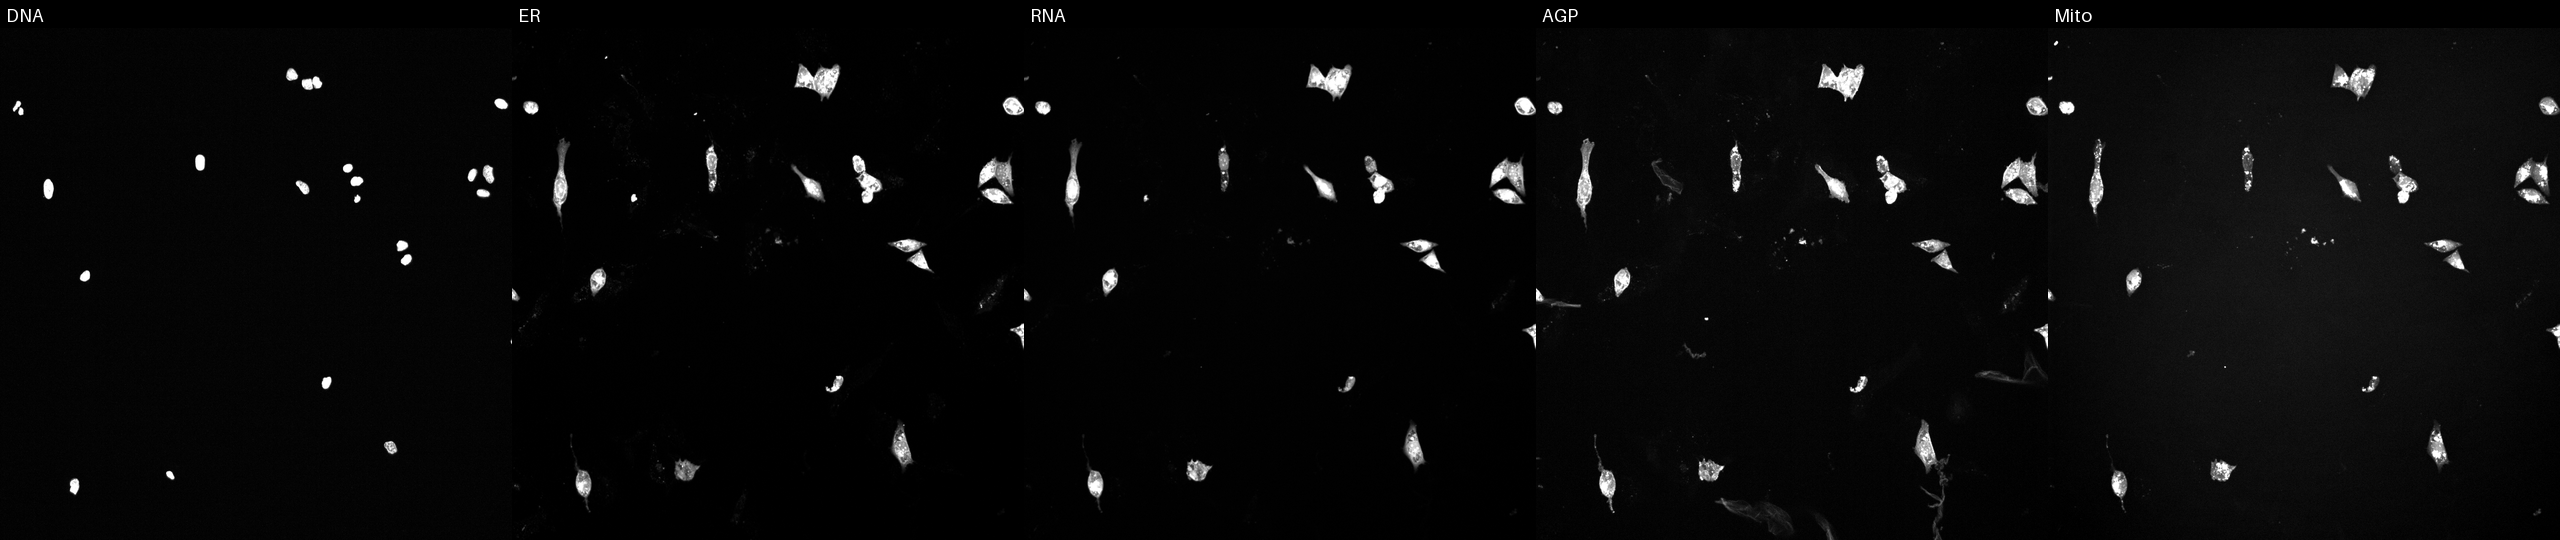
This image strip shows the five Cell Painting channels for a single field of U2OS cells perturbed with a small-molecule compound (InChIKey VERWOWGGCGHDQE-UHFFFAOYSA-N). Channels (left→right): DNA (nuclei); ER (endoplasmic reticulum); RNA (nucleoli and cytoplasmic RNA); AGP (actin cytoskeleton, Golgi, and plasma membrane); Mito (mitochondria). Source 6, plate 110000293081, well J19.